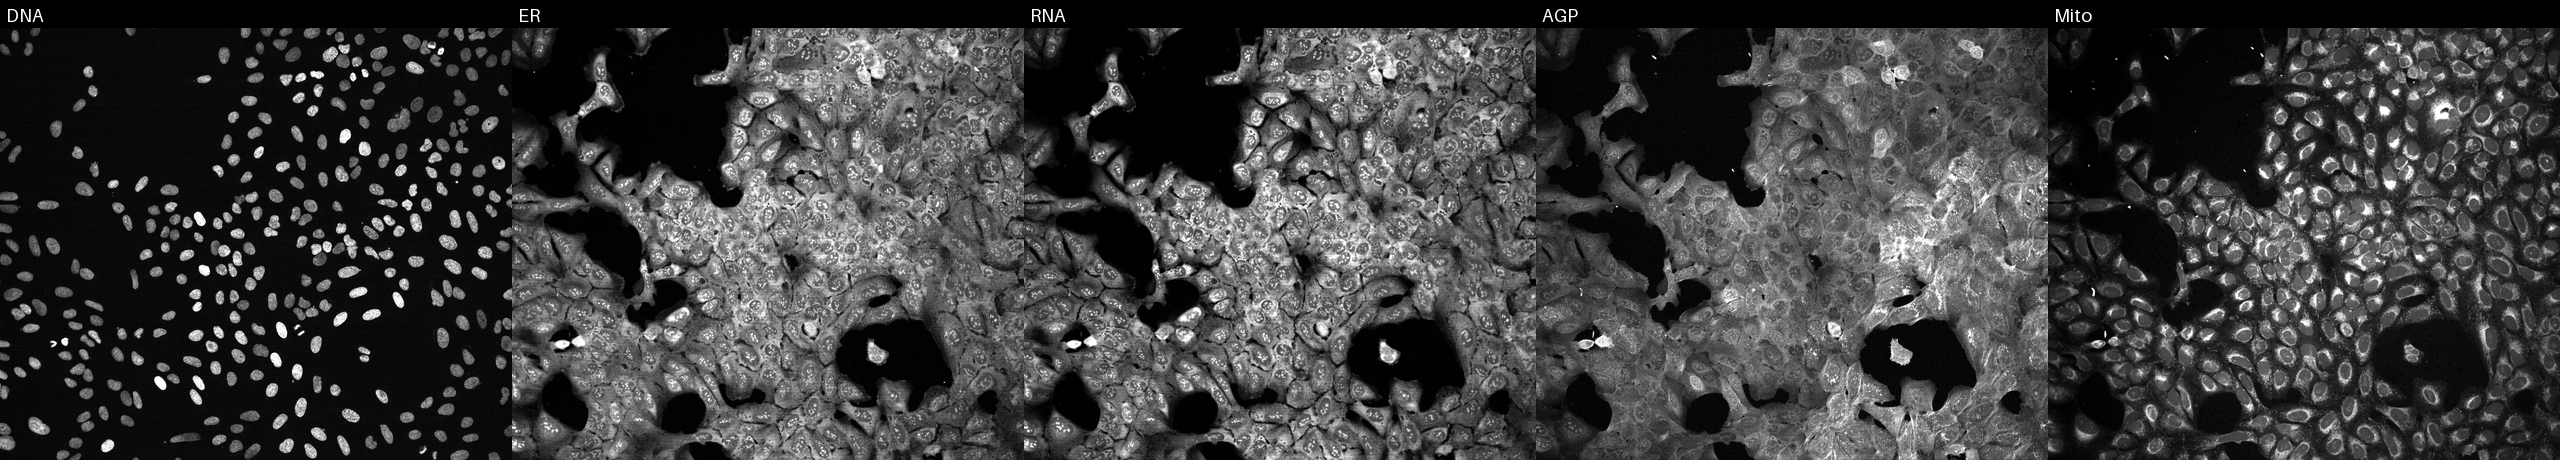
Channels (left→right): Hoechst 33342, concanavalin A, SYTO 14, phalloidin and WGA, MitoTracker. U2OS osteosarcoma cells following CRISPR knockout of CD2. Cell Painting assay, JUMP-CP dataset. Source 13, plate CP-CC9-R2-01, well I22.